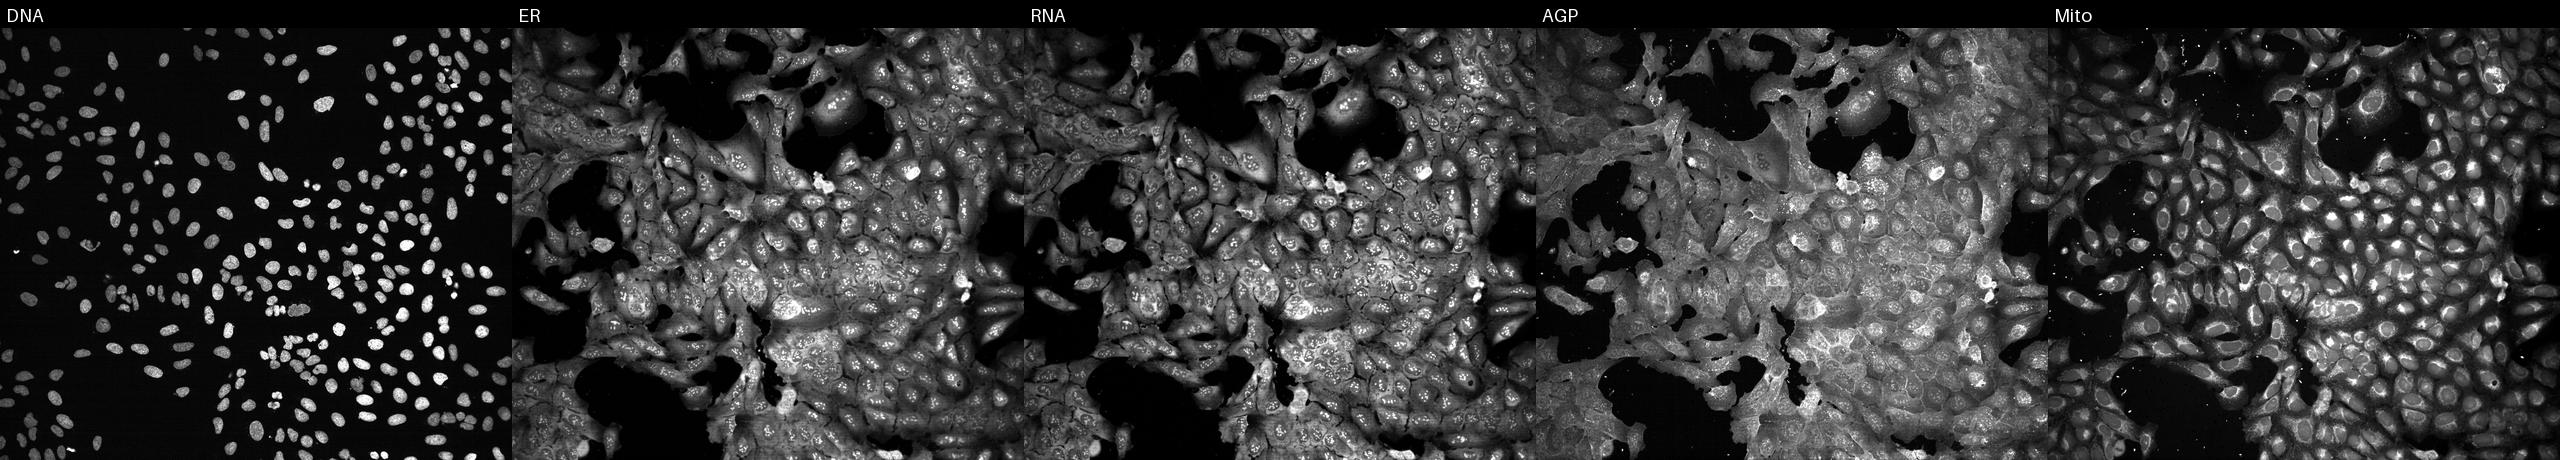
JUMP Cell Painting — CRISPR plate. U2OS cells CRISPR-edited to disrupt ABCC2 (JUMP id JCP2022_800044). Channels (left→right): DNA (nuclei); ER (endoplasmic reticulum); RNA (nucleoli and cytoplasmic RNA); AGP (actin cytoskeleton, Golgi, and plasma membrane); Mito (mitochondria).